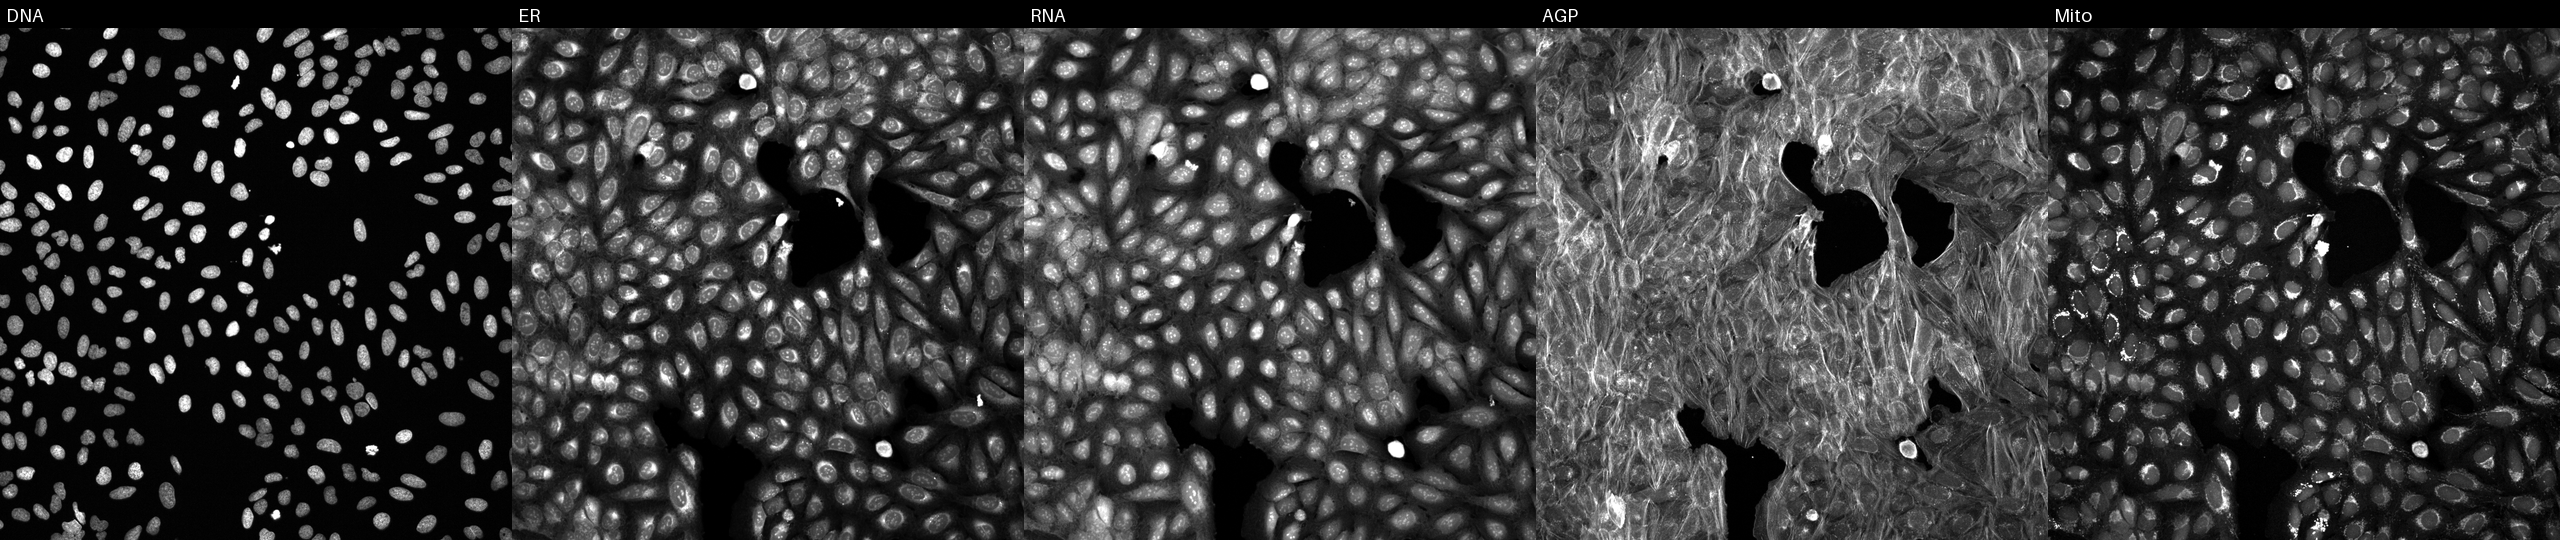
This image strip shows the five Cell Painting channels for a single field of U2OS cells treated with a small-molecule compound (InChIKey RYEFFICCPKWYML-UHFFFAOYSA-N) [SMILES: CC(C)(O)C1C2OC(=O)C1C1(O)CC3OC34C(=O)OC2C14C] (JUMP id JCP2022_081496). The five panels, left to right, show DNA, ER, RNA, AGP, and Mito.